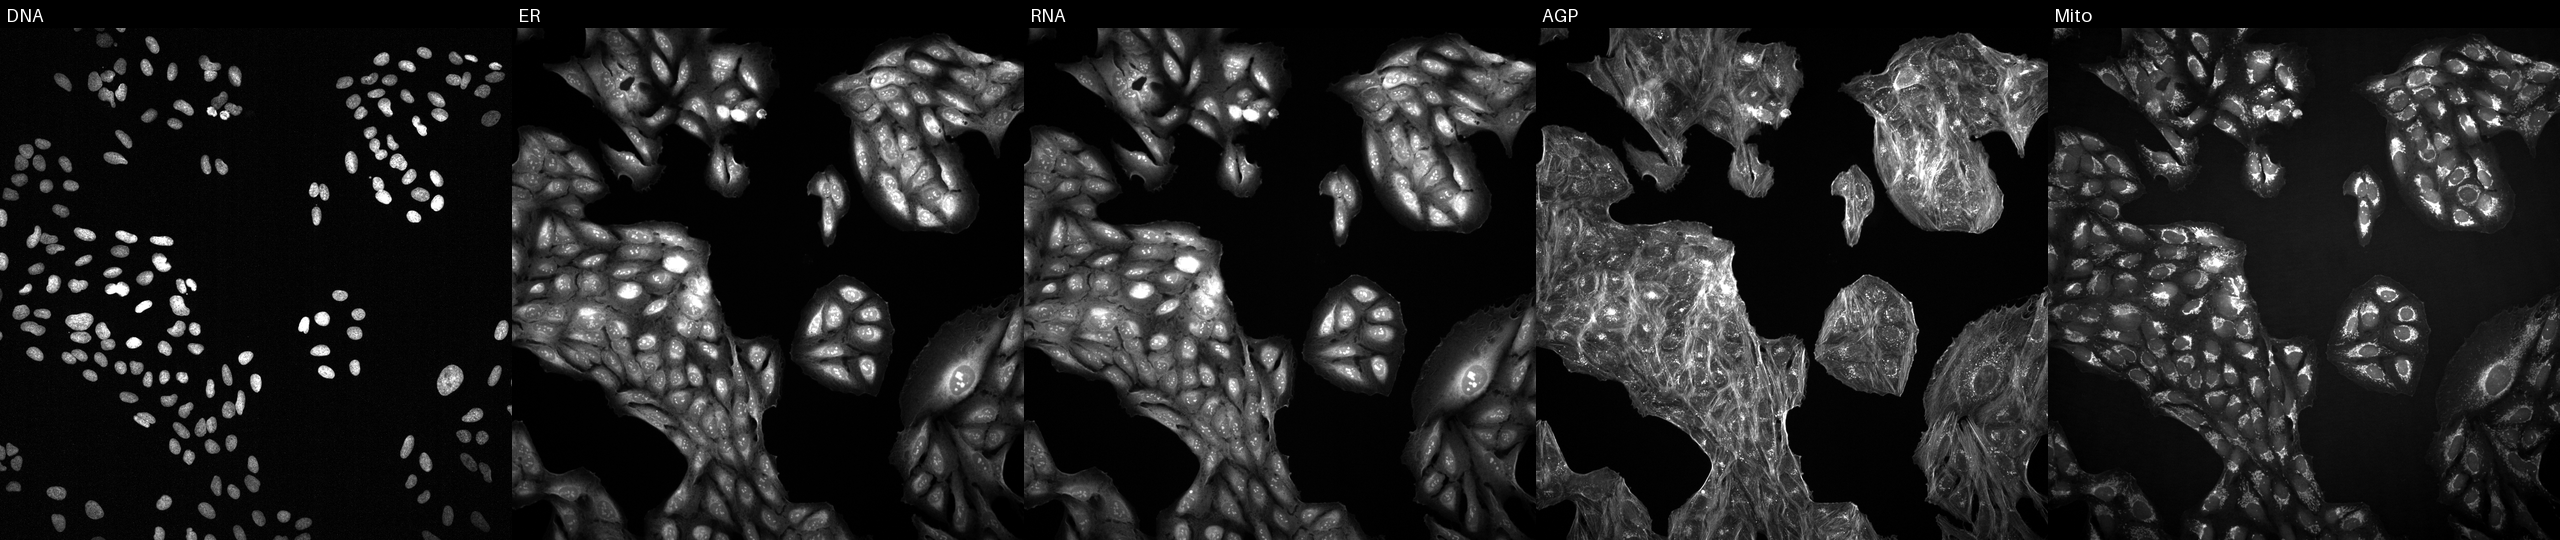
U2OS cells, Cell Painting assay, perturbed with a small-molecule compound (InChIKey RAHBGWKEPAQNFF-UHFFFAOYSA-N) (JUMP id JCP2022_077046). Panels show, left to right, DNA, ER, RNA, AGP, and Mito. Each panel is percentile-stretched 16-bit fluorescence.